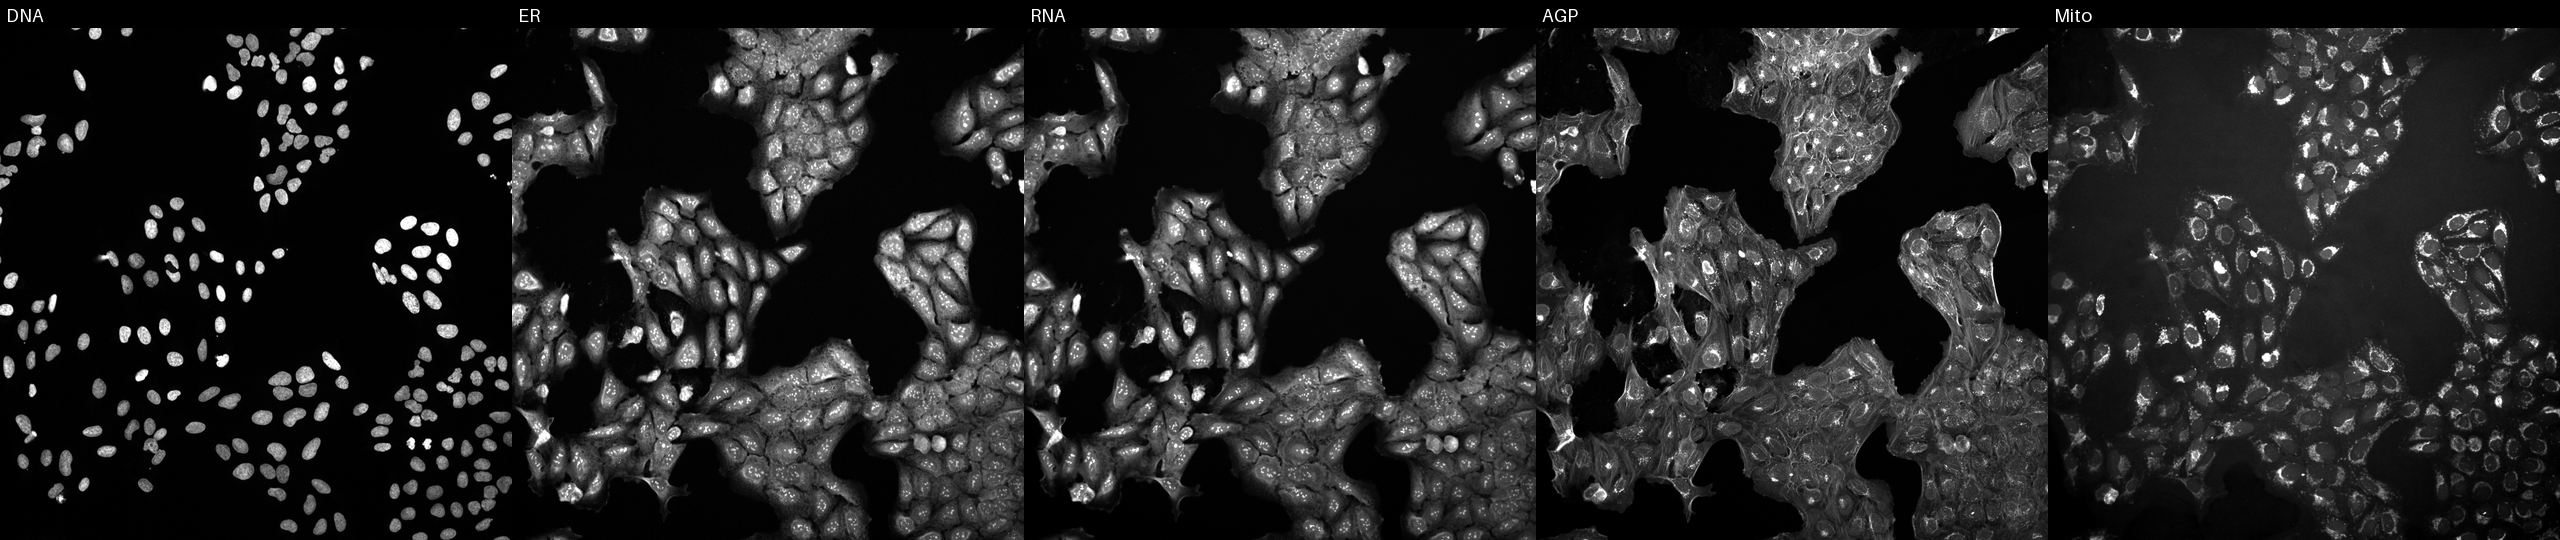
High-content fluorescence microscopy (Cell Painting). Cell line: U2OS. Perturbation: exposed to a small-molecule compound (InChIKey SYSCCYZUFKJQHM-UHFFFAOYSA-N) (JUMP id JCP2022_086442). From left to right: DNA (nuclei); ER (endoplasmic reticulum); RNA (nucleoli and cytoplasmic RNA); AGP (actin cytoskeleton, Golgi, and plasma membrane); Mito (mitochondria).